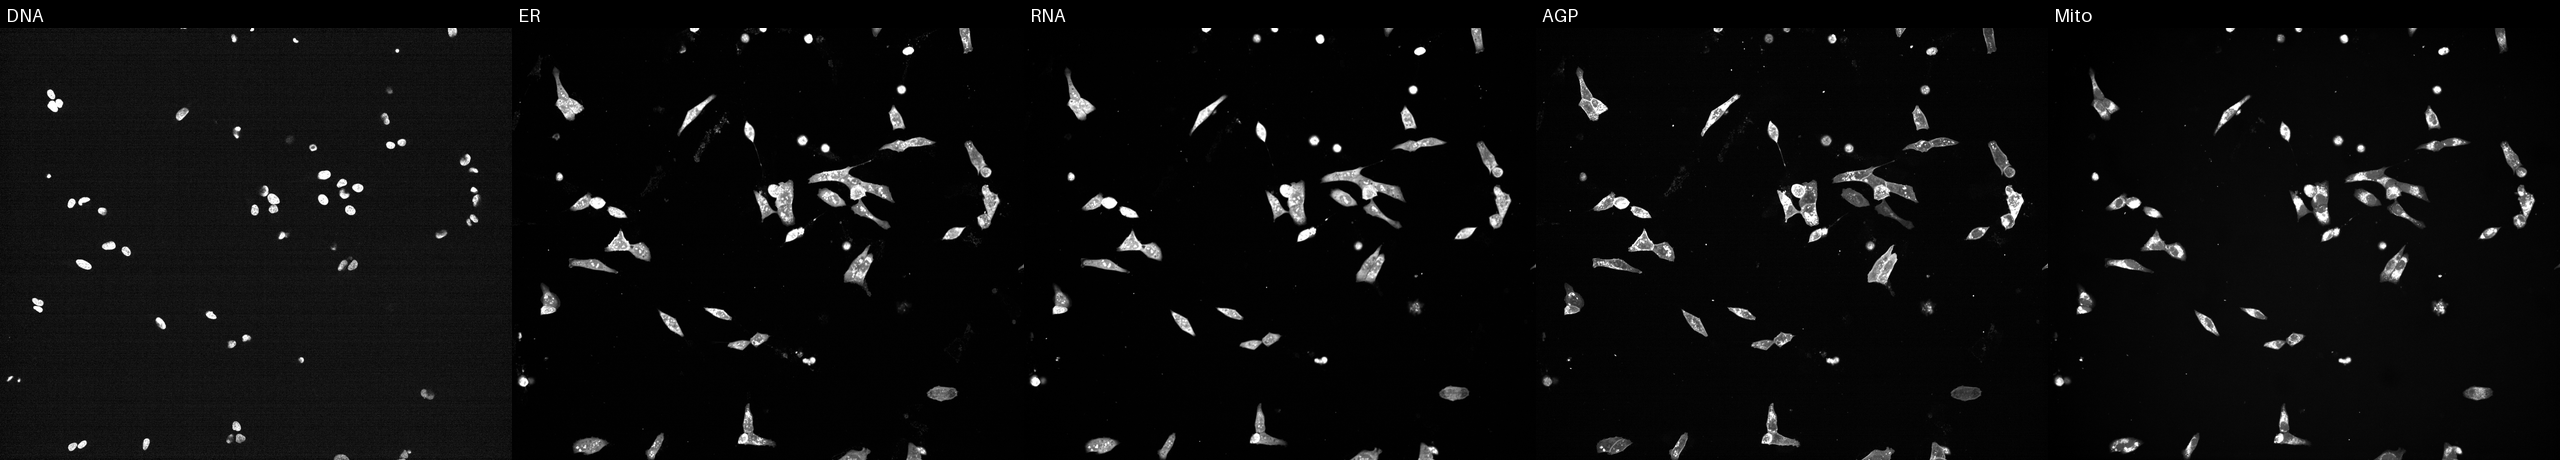
U2OS cells, Cell Painting assay, exposed to a small-molecule compound. Channels (left→right): Hoechst 33342, concanavalin A, SYTO 14, phalloidin and WGA, MitoTracker. Each panel is percentile-stretched 16-bit fluorescence.